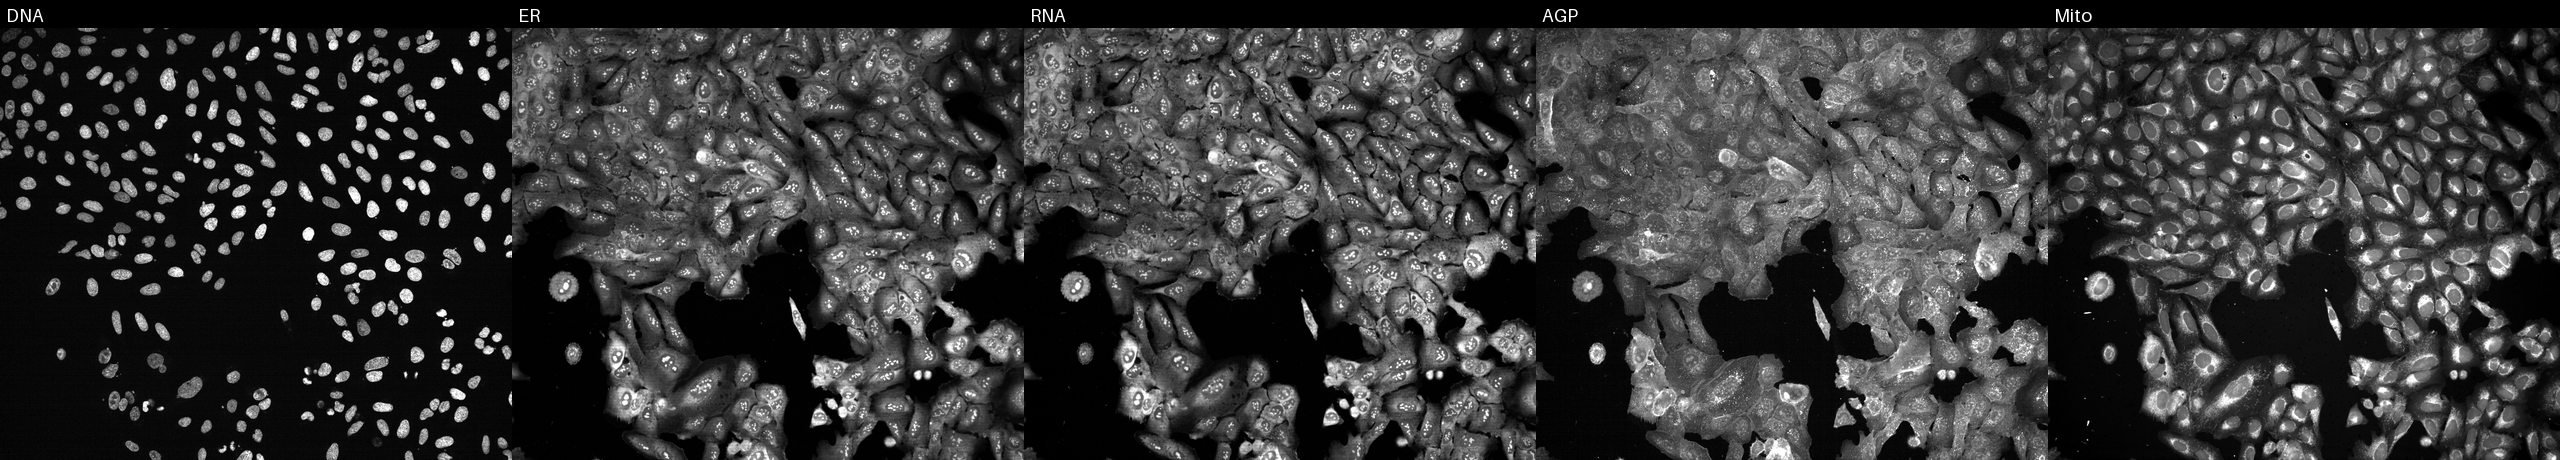
U2OS cells, Cell Painting assay, following CRISPR knockout of AQP2 (JUMP id JCP2022_800540). Channels (left→right): DNA, ER, RNA, AGP, and Mito. Each panel is percentile-stretched 16-bit fluorescence.